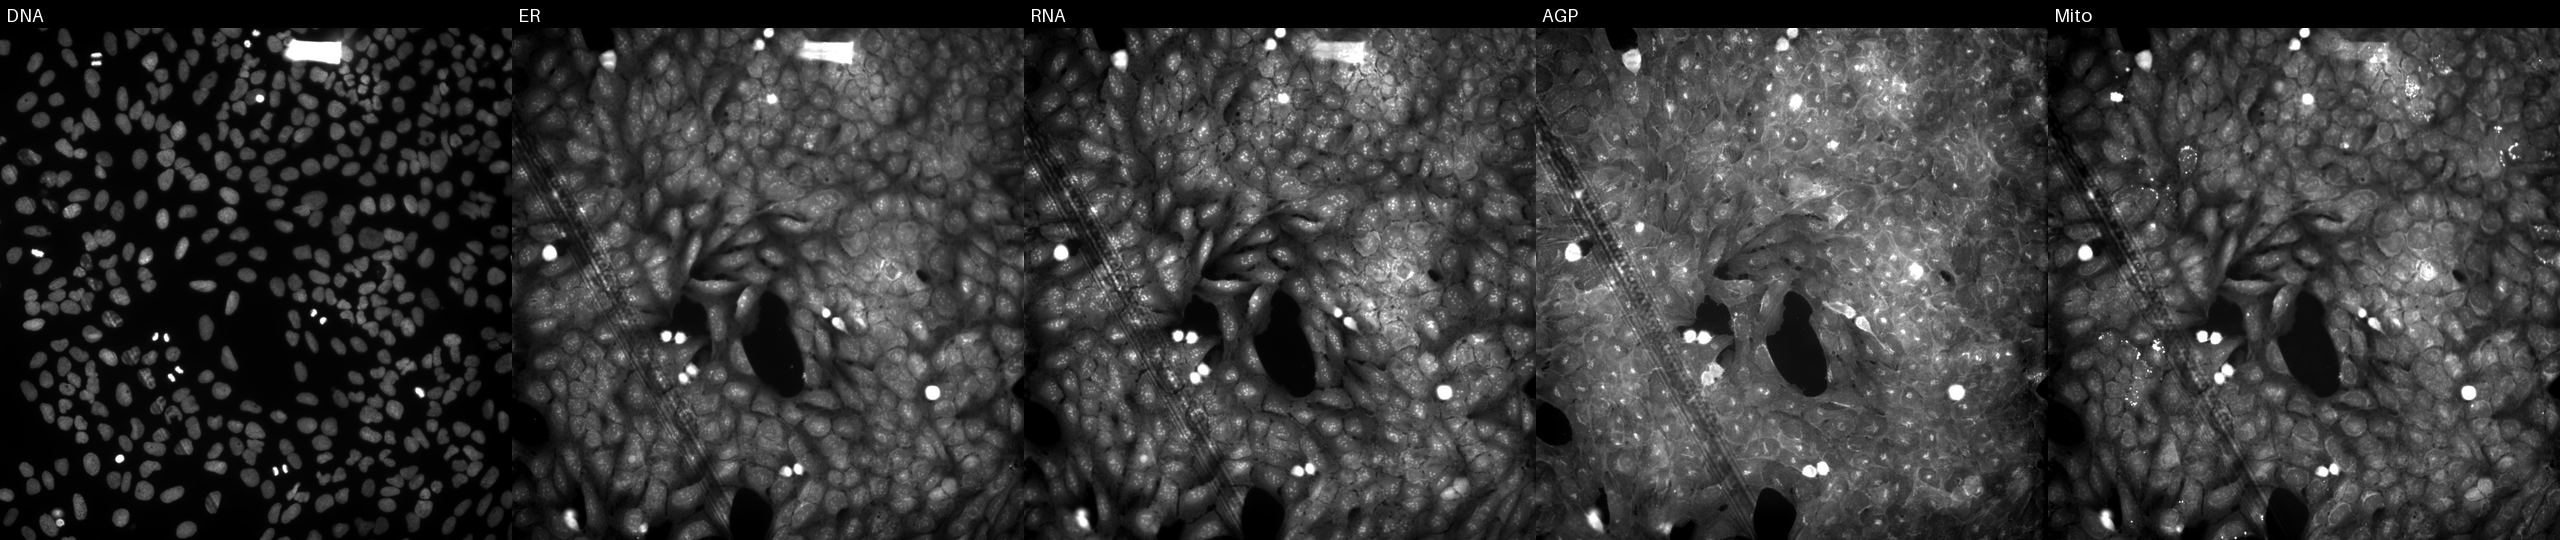
U2OS cells, Cell Painting assay, exposed to the positive-control compound dexamethasone. Channels (left→right): DNA, ER, RNA, AGP, and Mito. Each panel is percentile-stretched 16-bit fluorescence. Source 9, plate GR00003382, well S25.